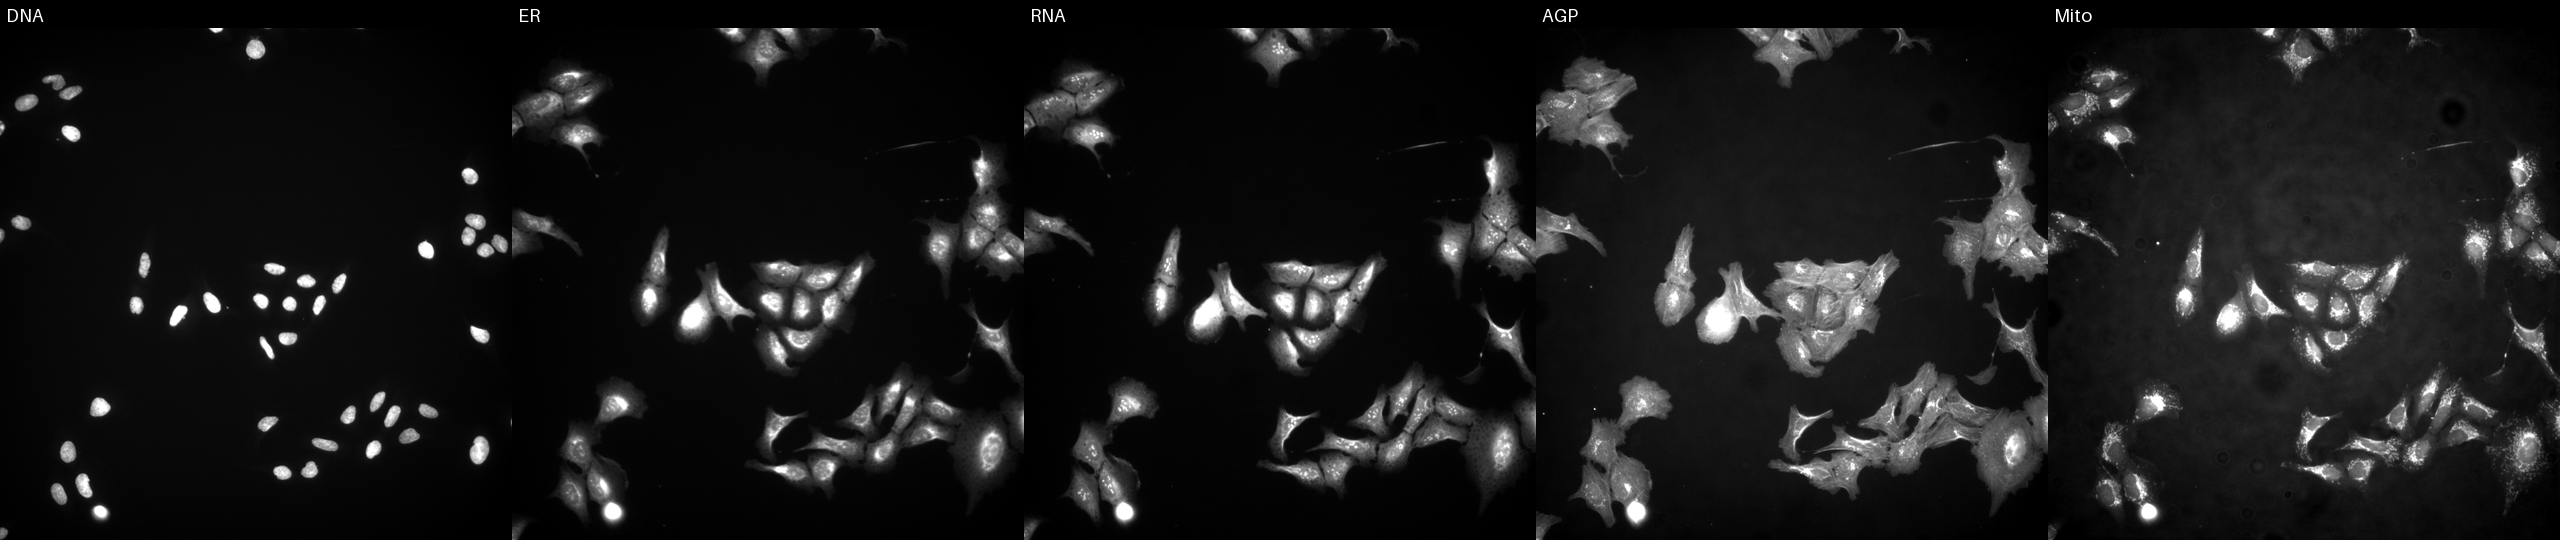
High-content fluorescence microscopy (Cell Painting). Cell line: U2OS. Perturbation: with PTMS overexpressed (ORF) (JUMP id JCP2022_910320). Channels (left→right): DNA, ER, RNA, AGP, and Mito. Source 4, plate BR00123509, well P11.